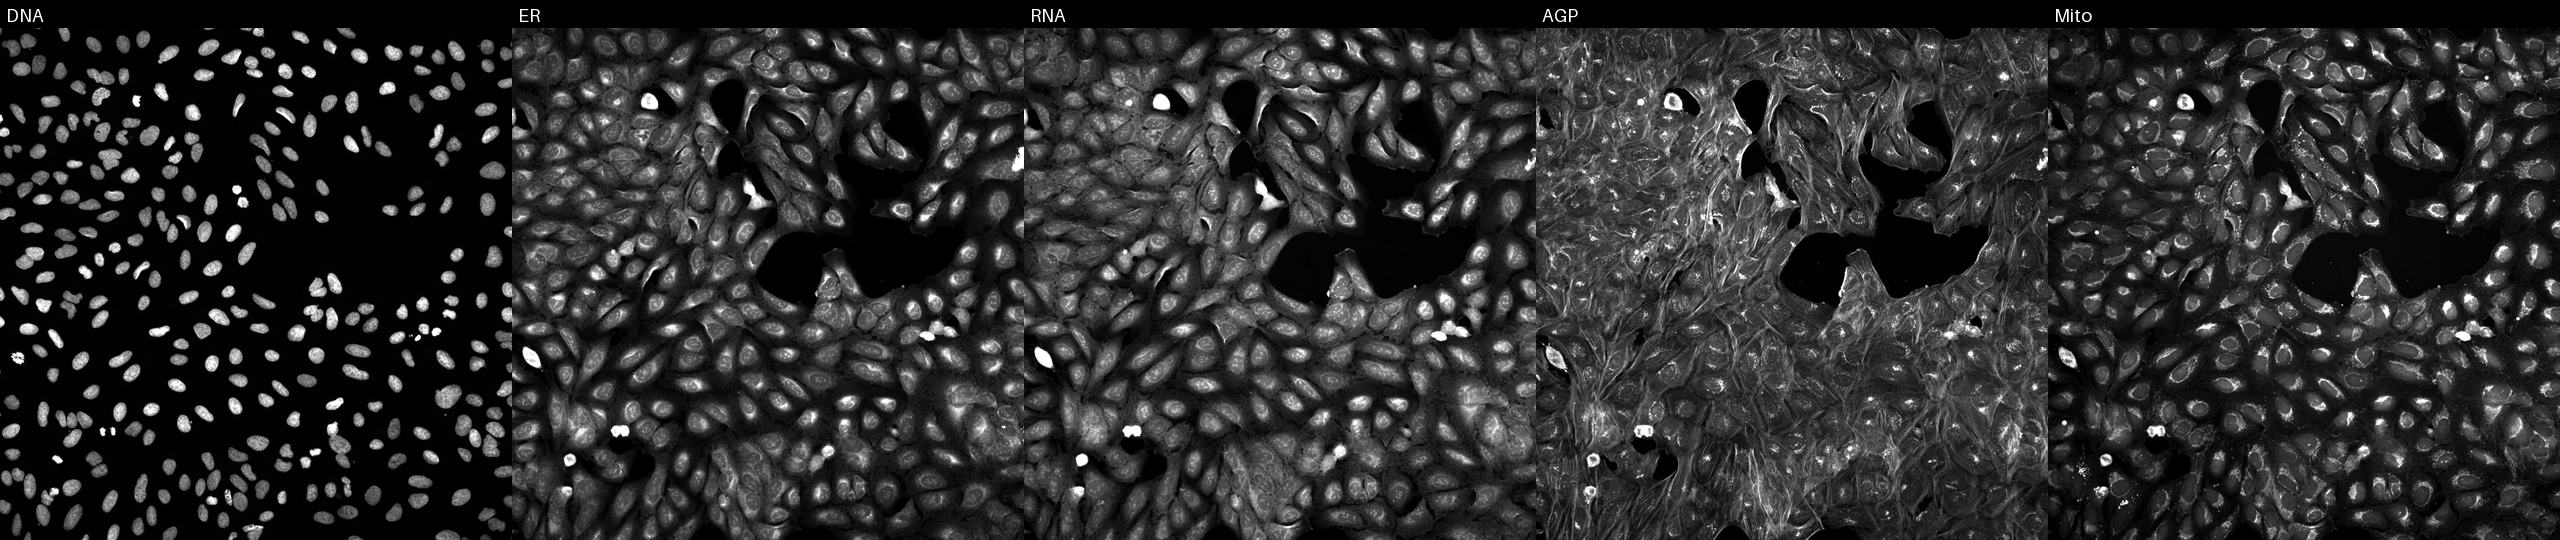
High-content fluorescence microscopy (Cell Painting). Cell line: U2OS. Perturbation: exposed to DMSO alone as a negative control (JUMP id JCP2022_033924). Panels show, left to right, Hoechst 33342, concanavalin A, SYTO 14, phalloidin and WGA, MitoTracker. Source 5, plate ACPJUM051, well G03.